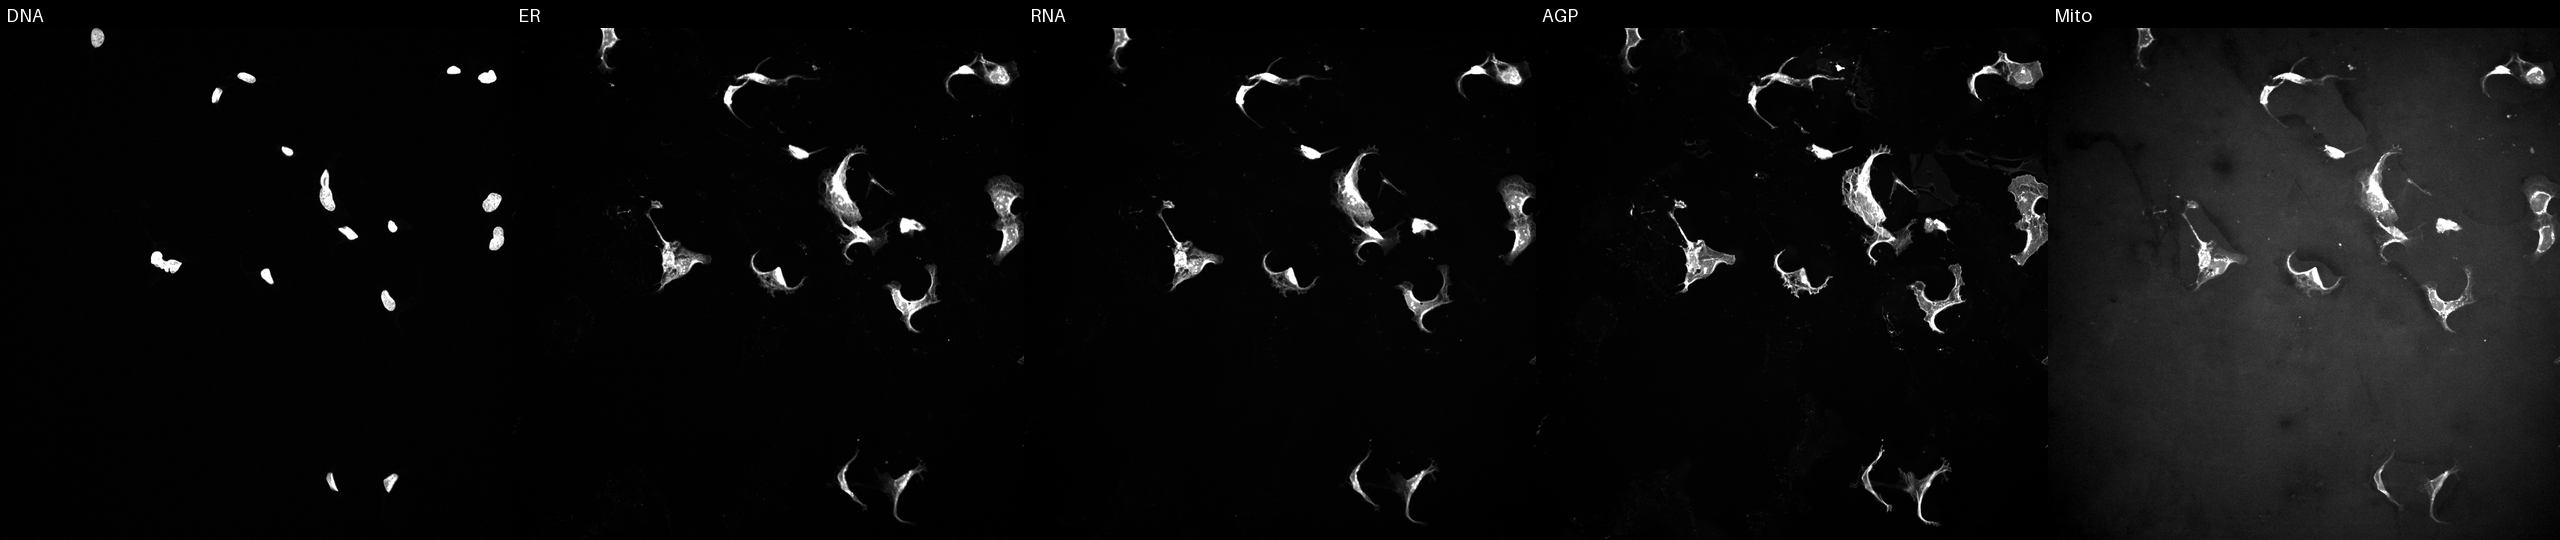
JUMP Cell Painting — TARGET2 plate. U2OS cells perturbed with a small-molecule compound. Channels (left→right): DNA (nuclei); ER (endoplasmic reticulum); RNA (nucleoli and cytoplasmic RNA); AGP (actin cytoskeleton, Golgi, and plasma membrane); Mito (mitochondria).